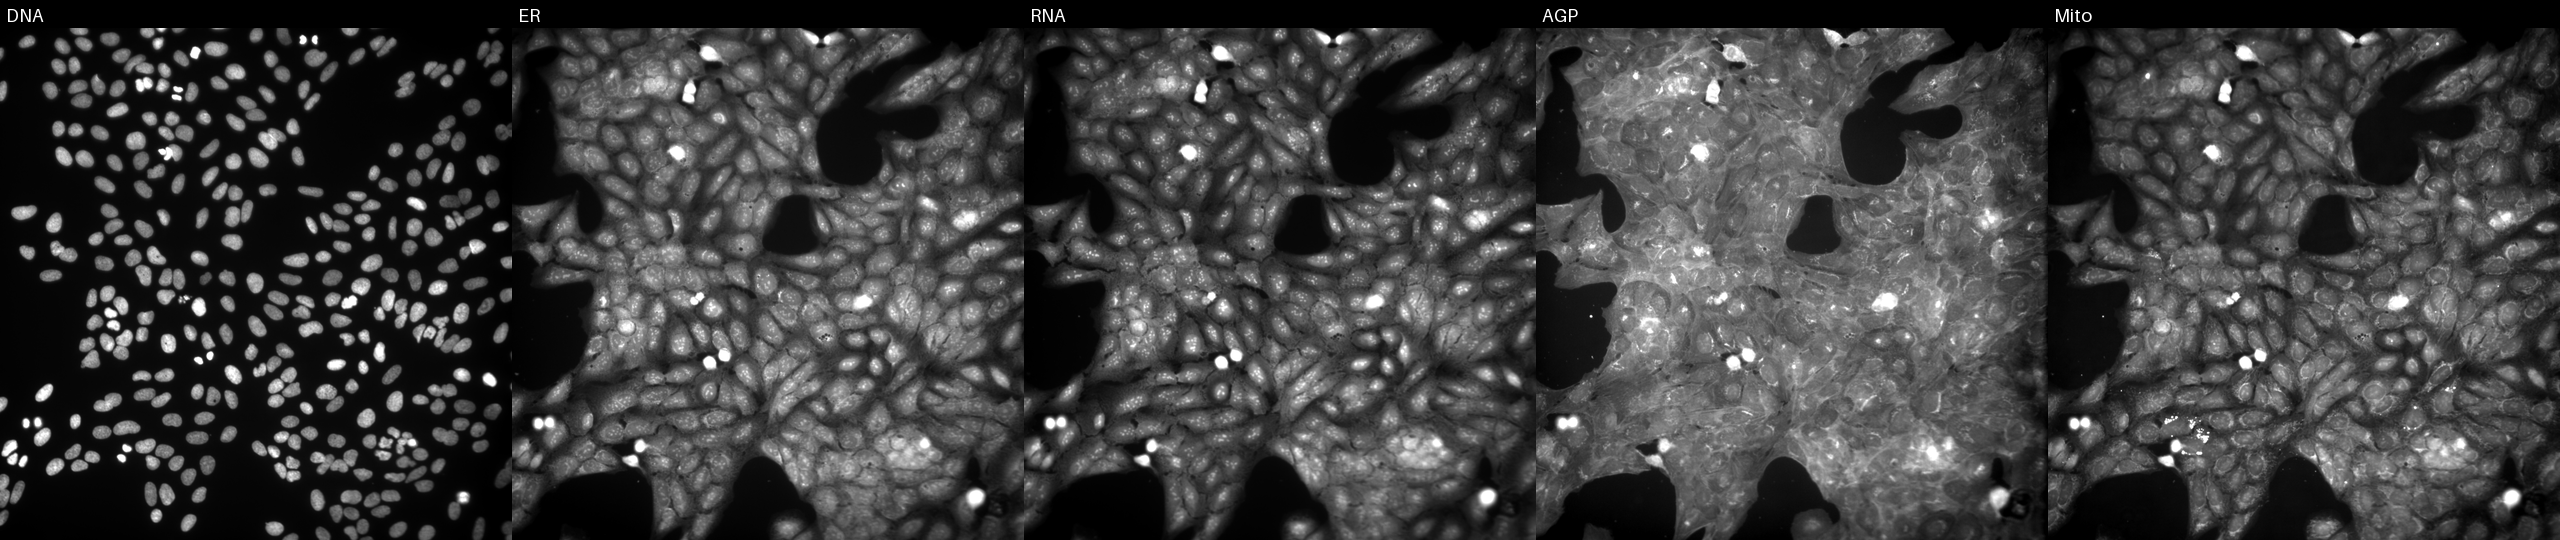
Five-channel Cell Painting image of U2OS cells treated with a small-molecule compound [SMILES: N=c1[nH]c(=Nc2ccccc2)[nH]c(NCc2ccccc2)c1[N+](=O)[O-]]. From left to right: DNA, ER, RNA, AGP, and Mito. Source 9, plate GR00003382, well X34.